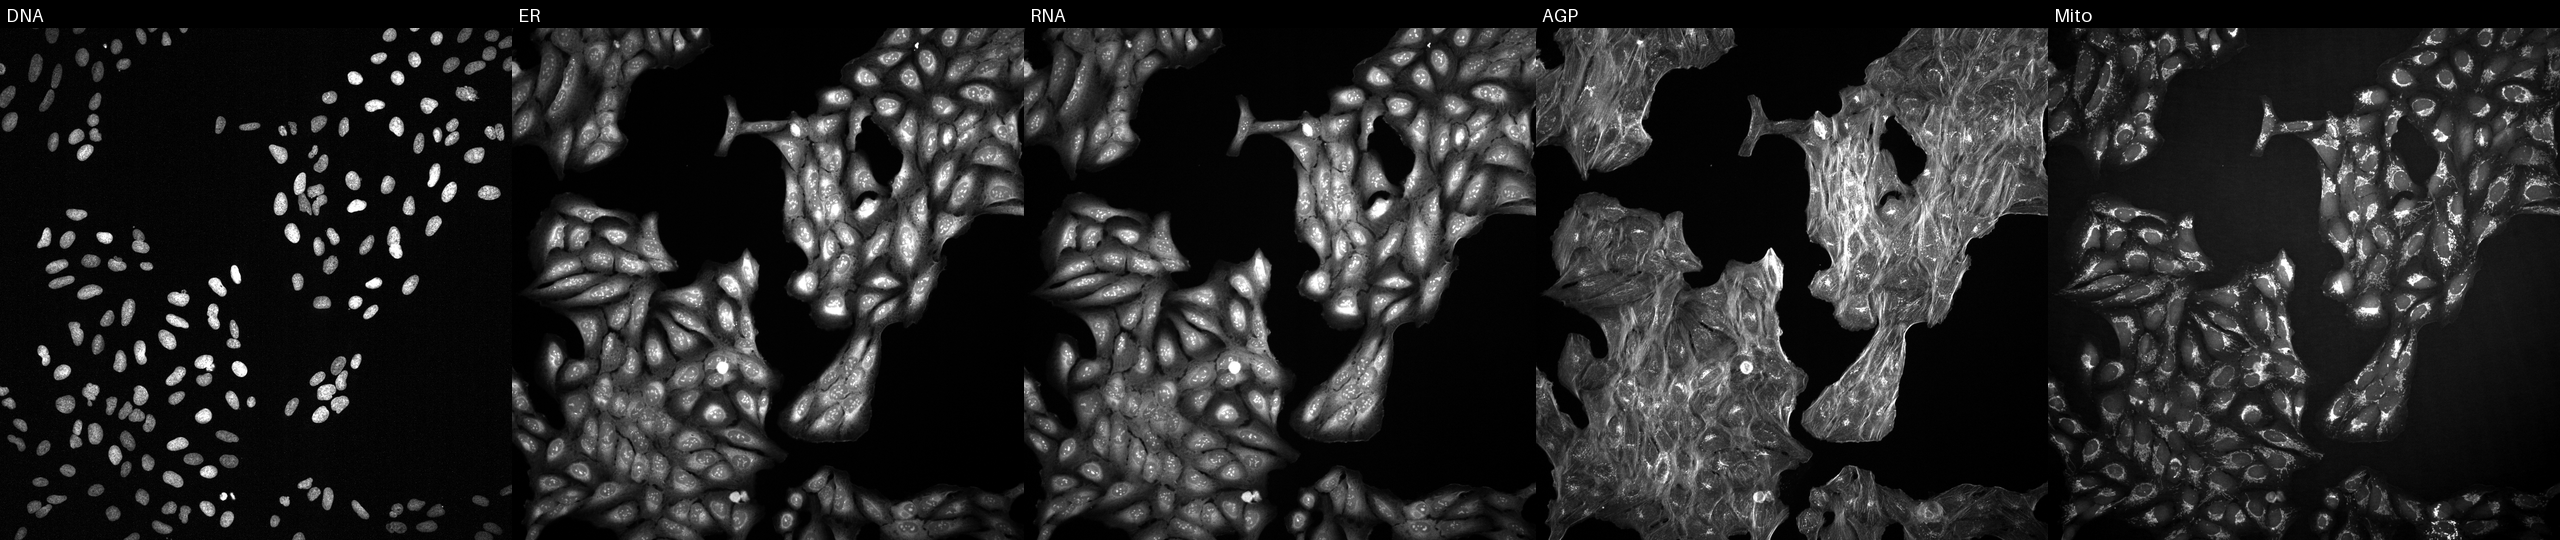
High-content fluorescence microscopy (Cell Painting). Cell line: U2OS. Perturbation: perturbed with a small-molecule compound (InChIKey MXJWRABVEGLYDG-UHFFFAOYSA-N) (JUMP id JCP2022_057163). Panels show, left to right, Hoechst 33342, concanavalin A, SYTO 14, phalloidin and WGA, MitoTracker.